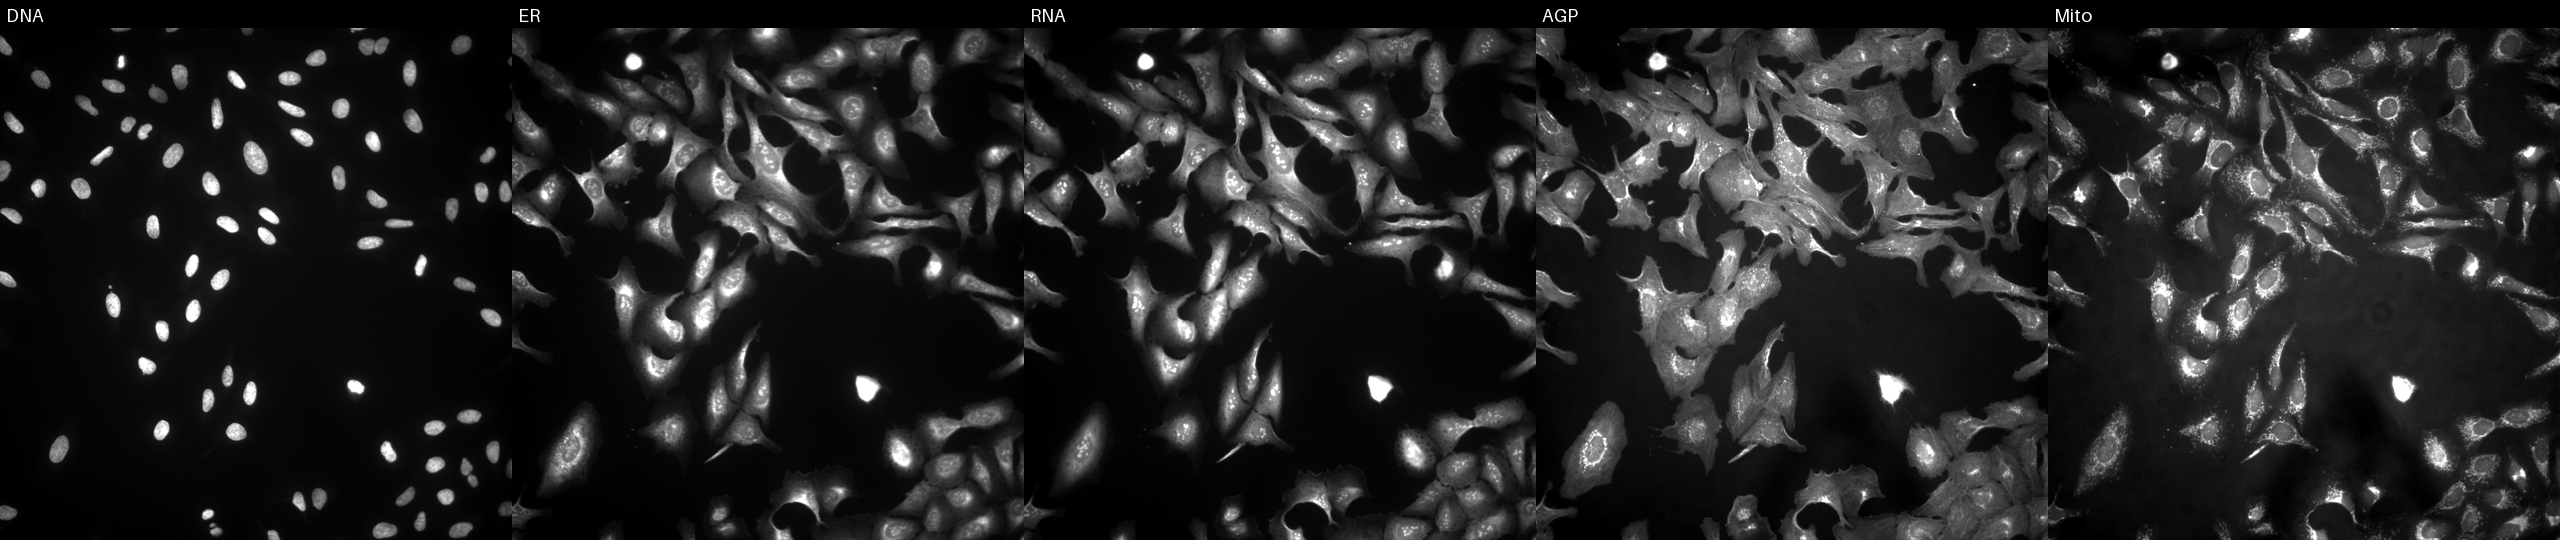
High-content fluorescence microscopy (Cell Painting). Cell line: U2OS. Perturbation: with FAM81B overexpressed (ORF) (JUMP id JCP2022_912388). From left to right: Hoechst 33342, concanavalin A, SYTO 14, phalloidin and WGA, MitoTracker.